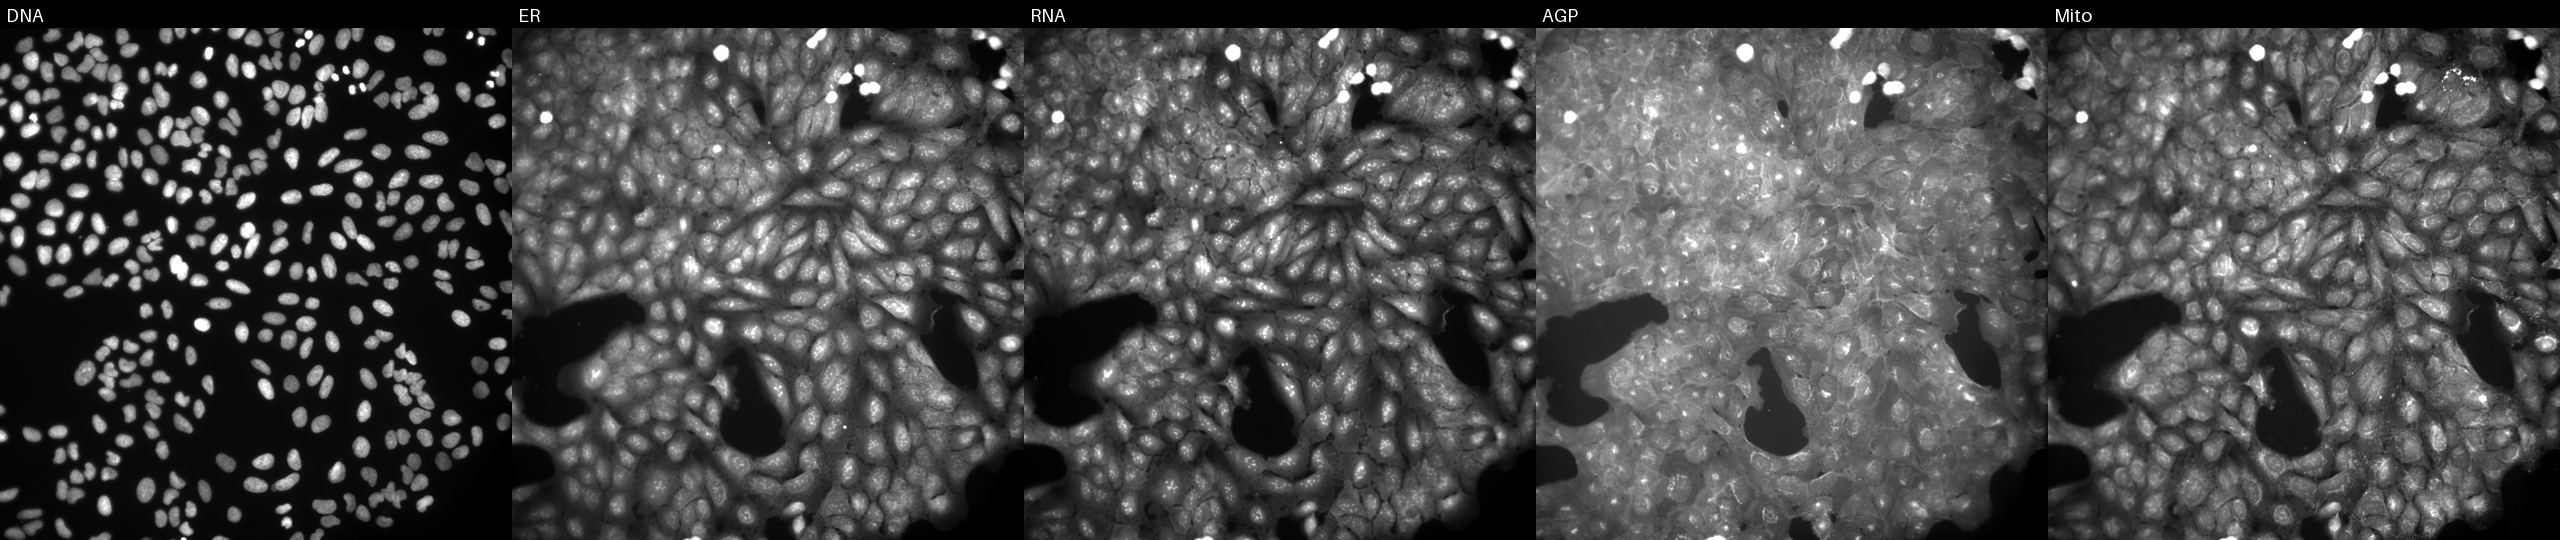
This image strip shows the five Cell Painting channels for a single field of U2OS cells perturbed with a small-molecule compound (InChIKey CLAPWGYQMWTPNJ-UHFFFAOYSA-N). Channels (left→right): DNA (nuclei); ER (endoplasmic reticulum); RNA (nucleoli and cytoplasmic RNA); AGP (actin cytoskeleton, Golgi, and plasma membrane); Mito (mitochondria). Source 9, plate GR00003381, well K44.